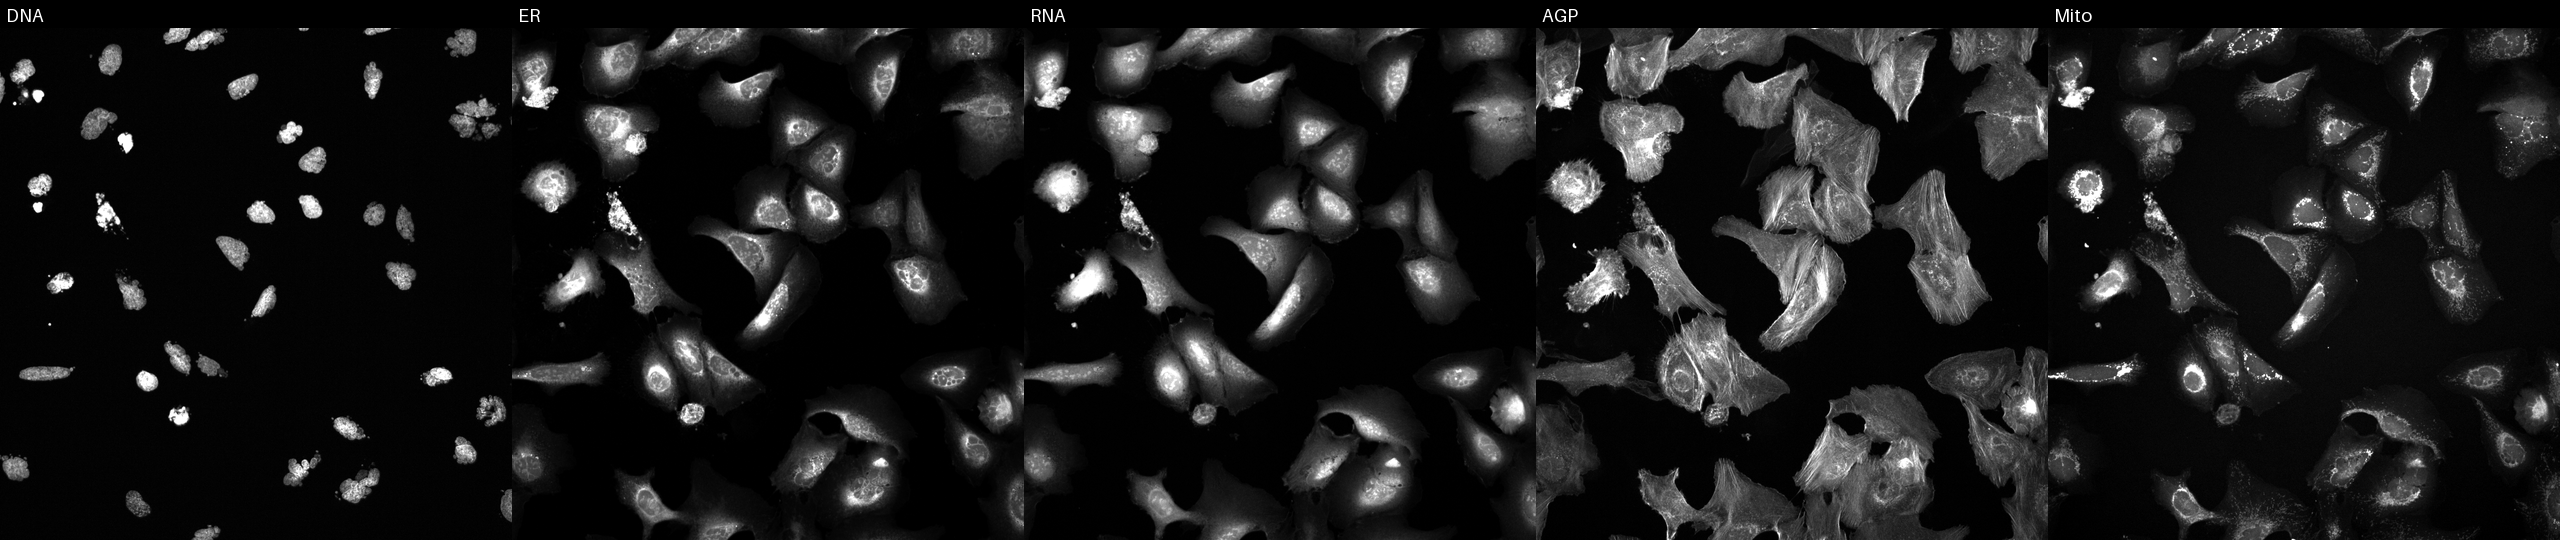
High-content fluorescence microscopy (Cell Painting). Cell line: U2OS. Perturbation: treated with AMG900 (positive-control compound) (JUMP id JCP2022_037716). From left to right: Hoechst 33342, concanavalin A, SYTO 14, phalloidin and WGA, MitoTracker.